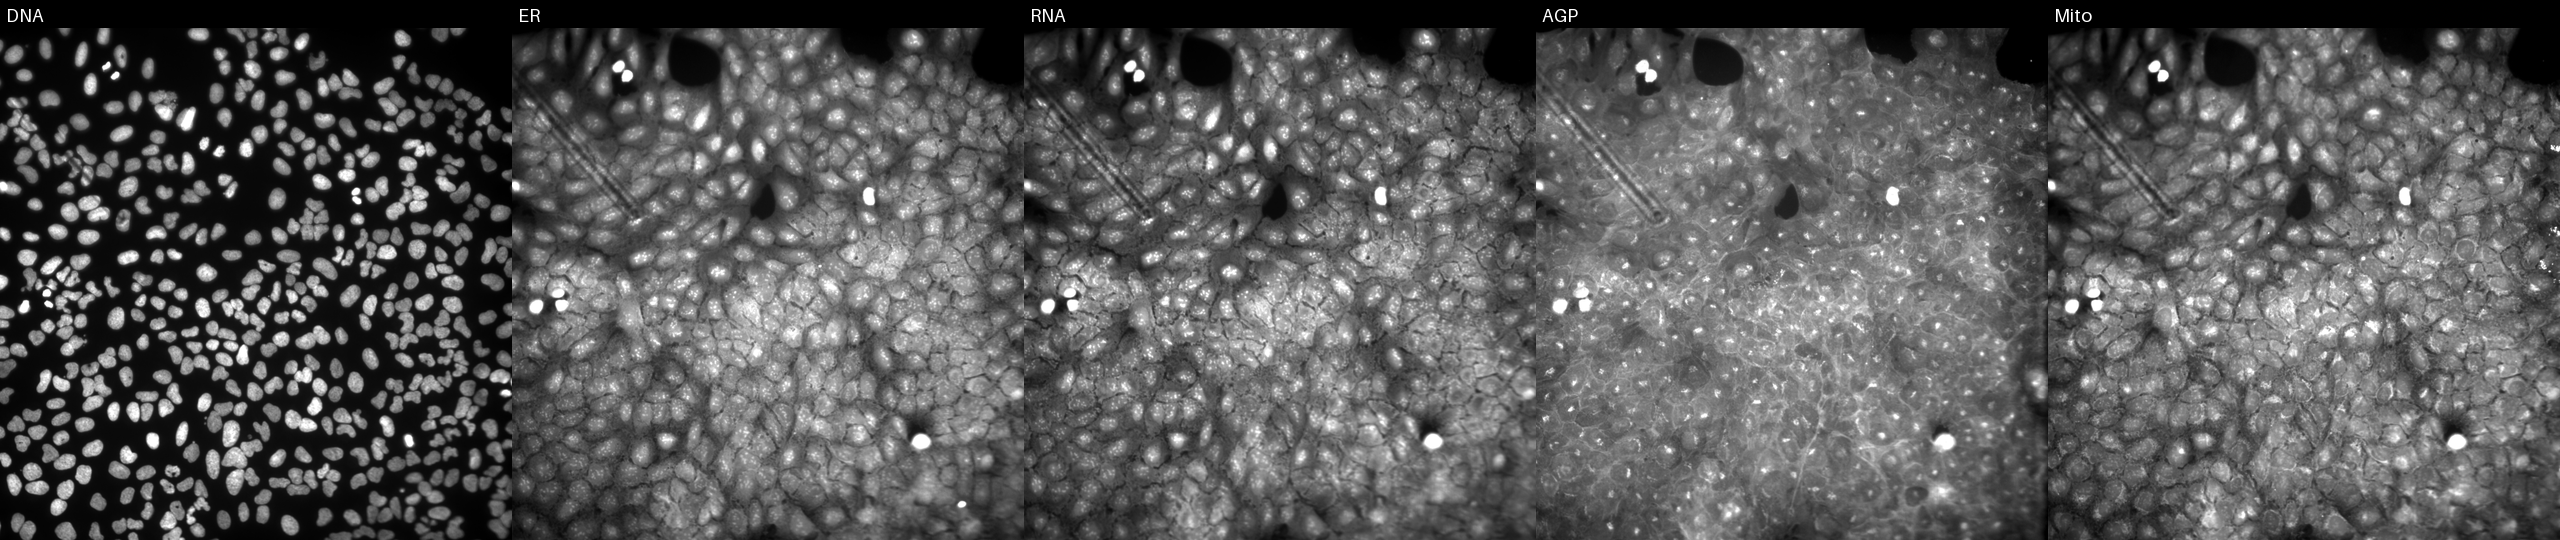
High-content fluorescence microscopy (Cell Painting). Cell line: U2OS. Perturbation: perturbed with a small-molecule compound. From left to right: DNA (nuclei); ER (endoplasmic reticulum); RNA (nucleoli and cytoplasmic RNA); AGP (actin cytoskeleton, Golgi, and plasma membrane); Mito (mitochondria). Source 9, plate GR00003382, well AA38.